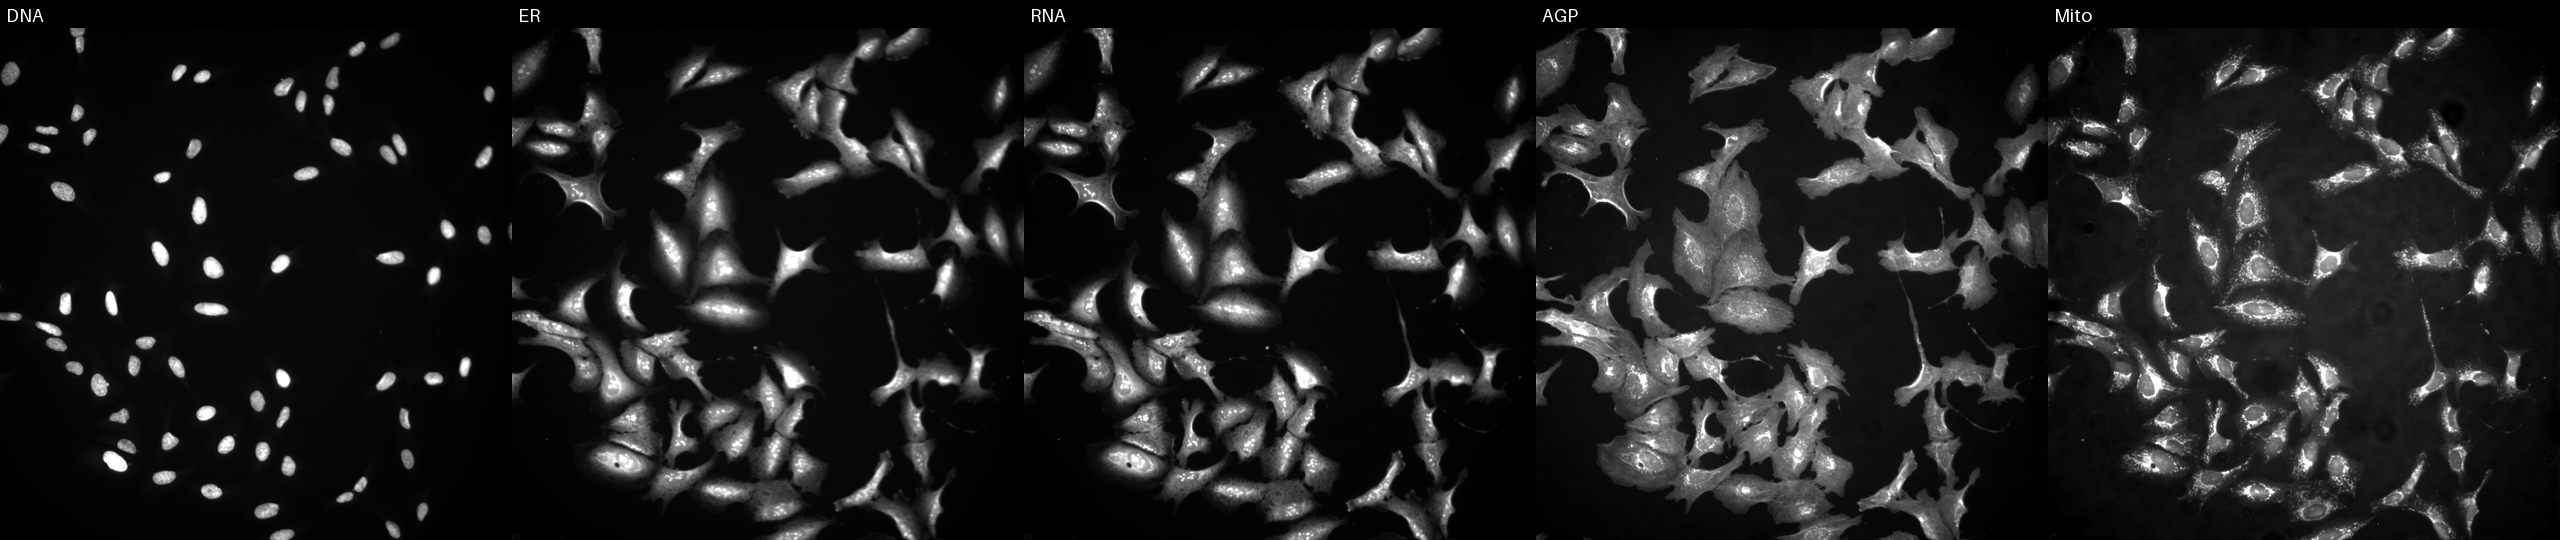
From left to right: Hoechst 33342, concanavalin A, SYTO 14, phalloidin and WGA, MitoTracker. U2OS osteosarcoma cells expressing BFP (ORF negative control) (JUMP id JCP2022_915128). Cell Painting assay, JUMP-CP dataset.